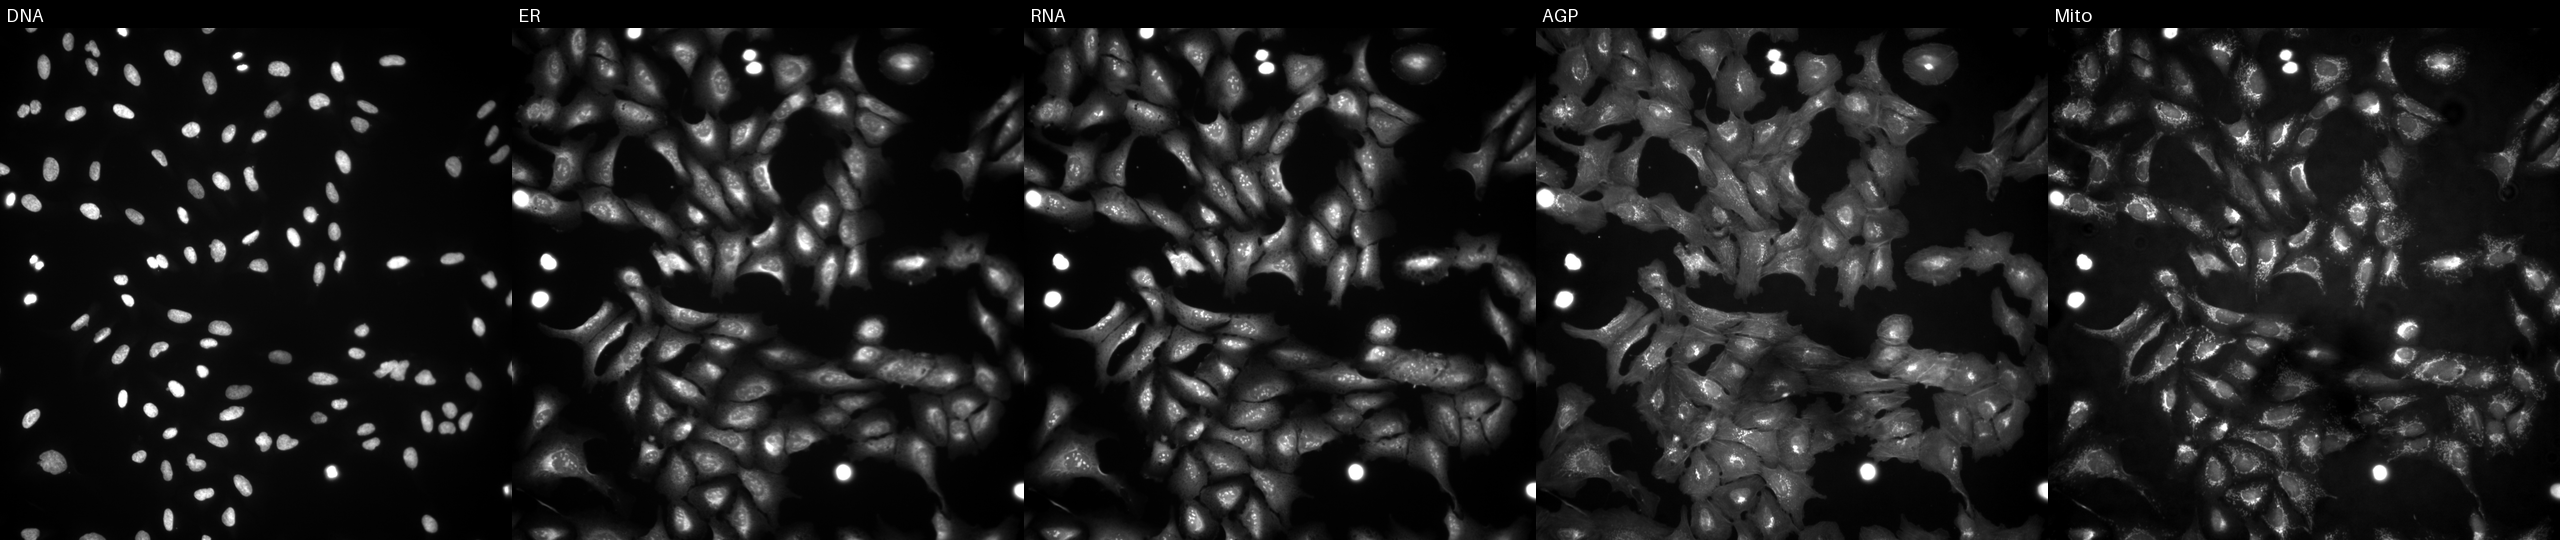
High-content fluorescence microscopy (Cell Painting). Cell line: U2OS. Perturbation: overexpressing CES1 via ORF transduction (JUMP id JCP2022_911199). Channels (left→right): DNA (nuclei); ER (endoplasmic reticulum); RNA (nucleoli and cytoplasmic RNA); AGP (actin cytoskeleton, Golgi, and plasma membrane); Mito (mitochondria).